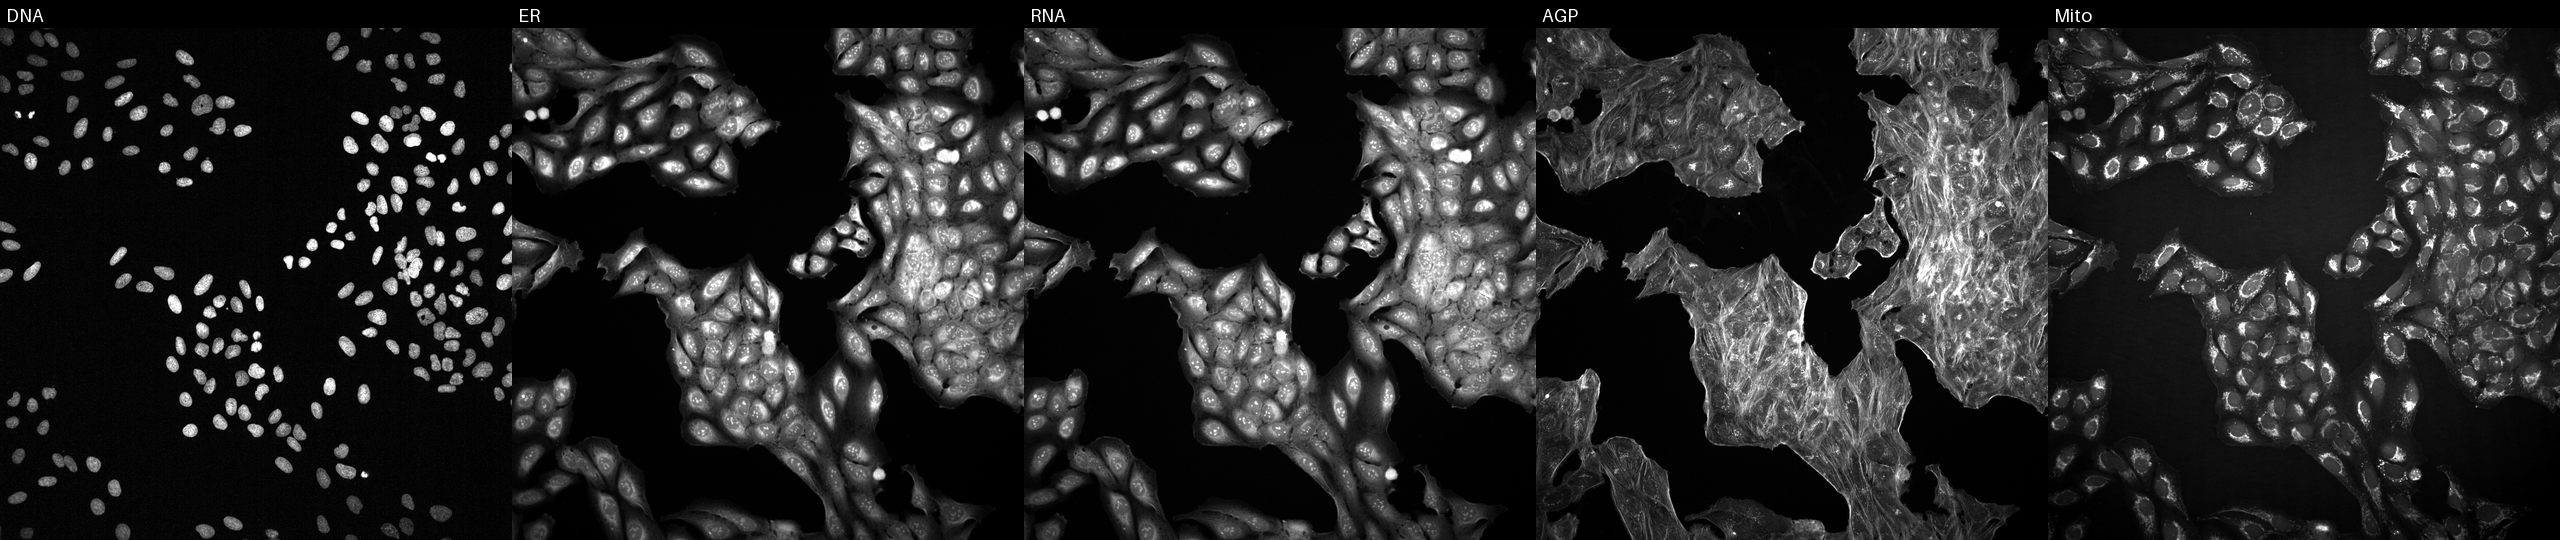
This image strip shows the five Cell Painting channels for a single field of U2OS cells exposed to DMSO alone as a negative control. The five panels, left to right, show DNA, ER, RNA, AGP, and Mito.